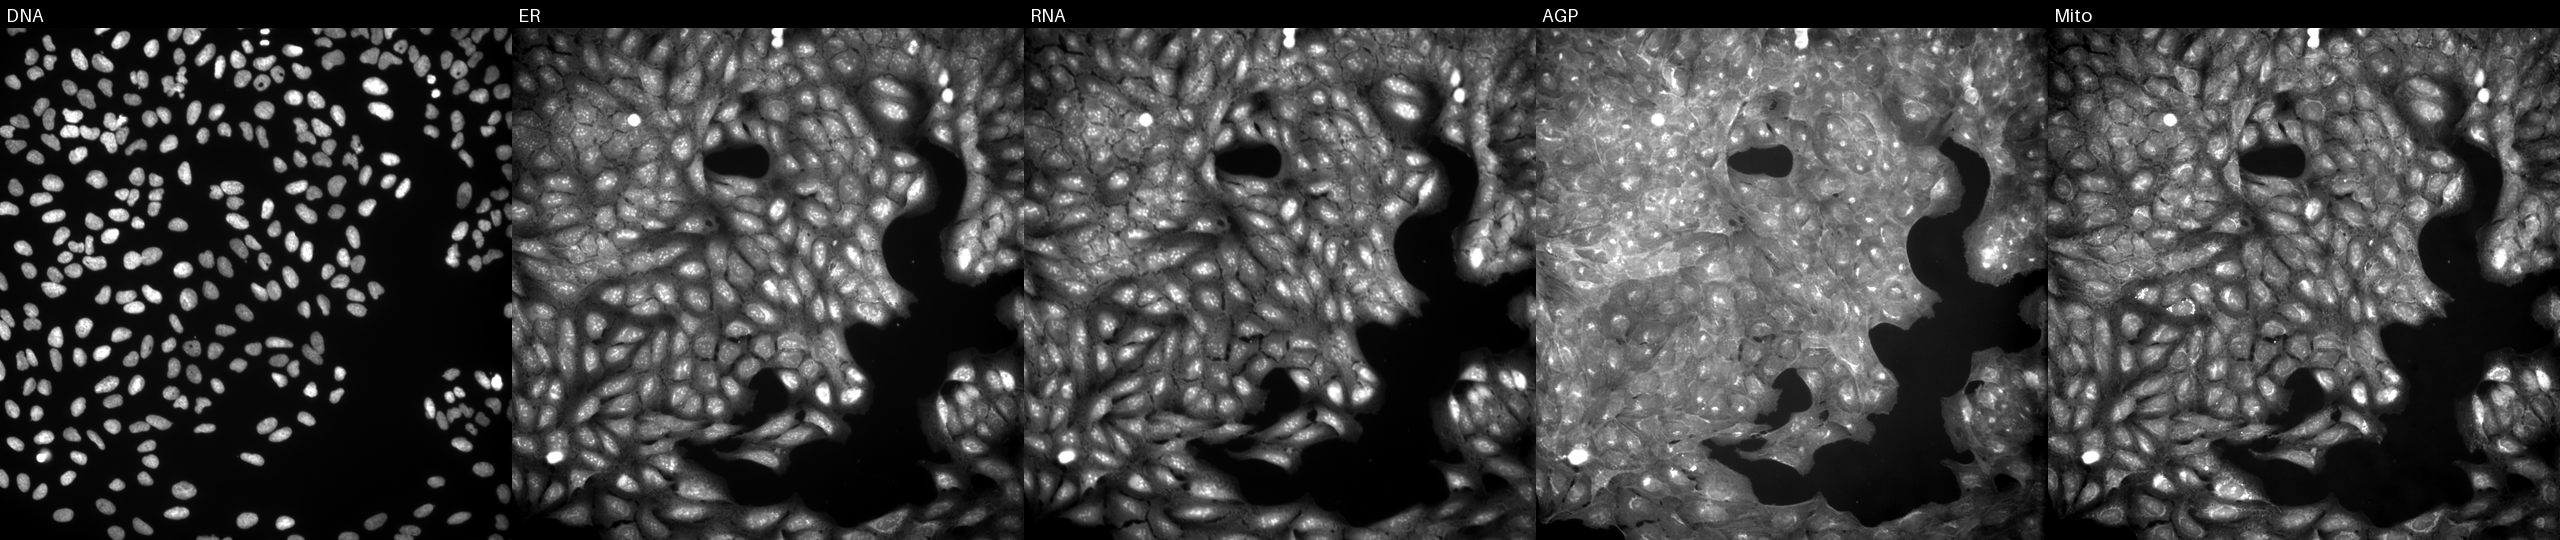
Five-channel Cell Painting image of U2OS cells exposed to a small-molecule compound (InChIKey YRJWRKOSOYNWNG-UHFFFAOYSA-N). The five panels, left to right, show DNA, ER, RNA, AGP, and Mito. Source 9, plate GR00003382, well I32.